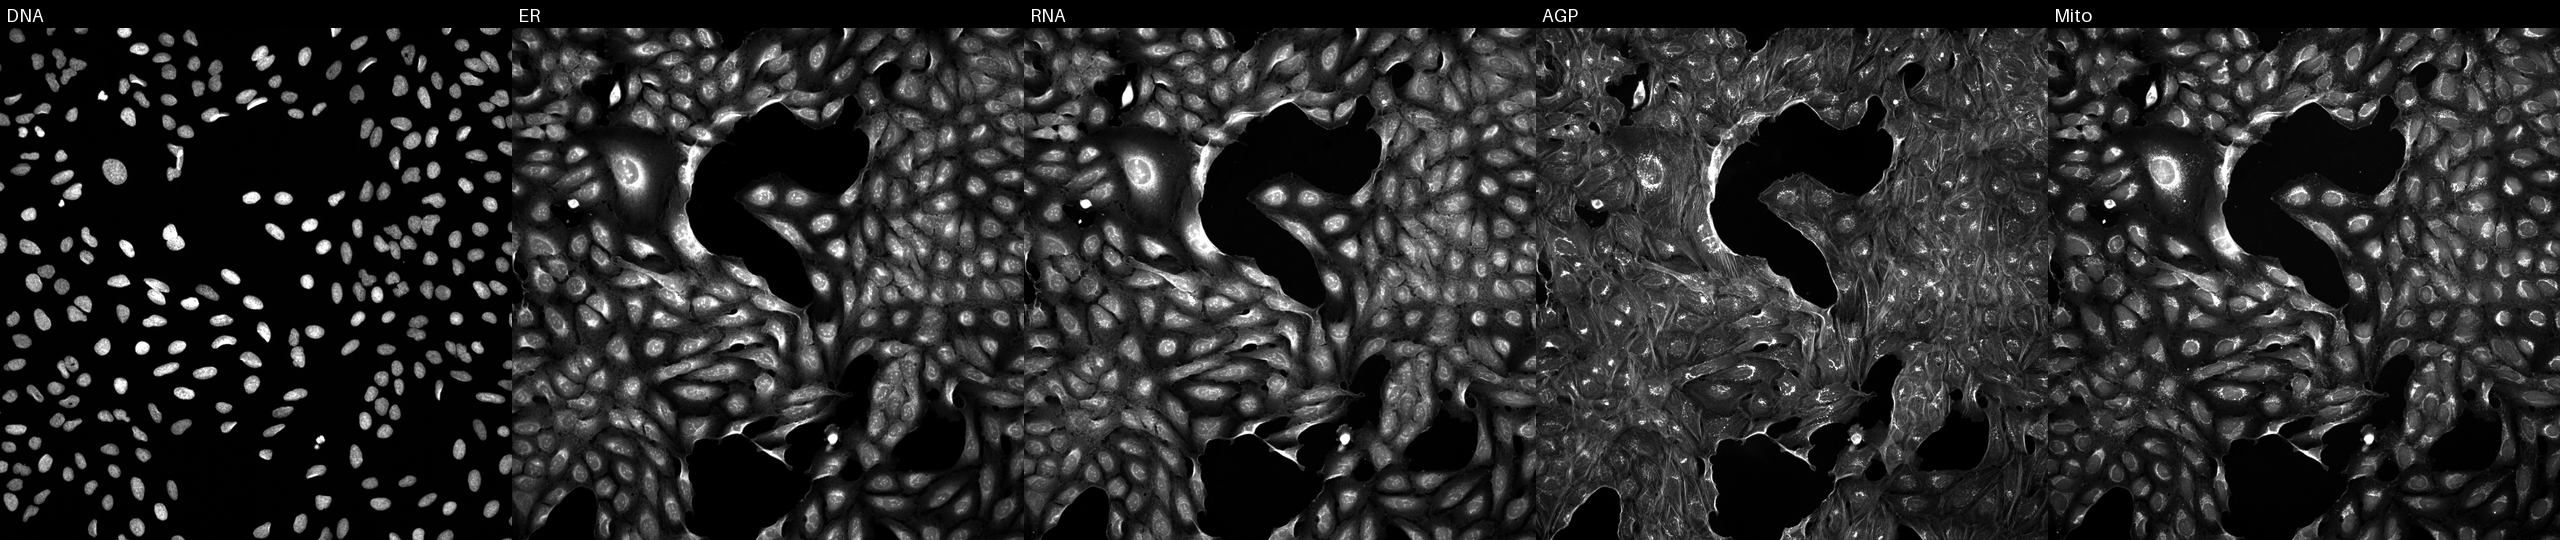
Panels show, left to right, DNA (nuclei); ER (endoplasmic reticulum); RNA (nucleoli and cytoplasmic RNA); AGP (actin cytoskeleton, Golgi, and plasma membrane); Mito (mitochondria). U2OS osteosarcoma cells treated with DMSO vehicle only (negative control) (JUMP id JCP2022_033924). Cell Painting assay, JUMP-CP dataset.